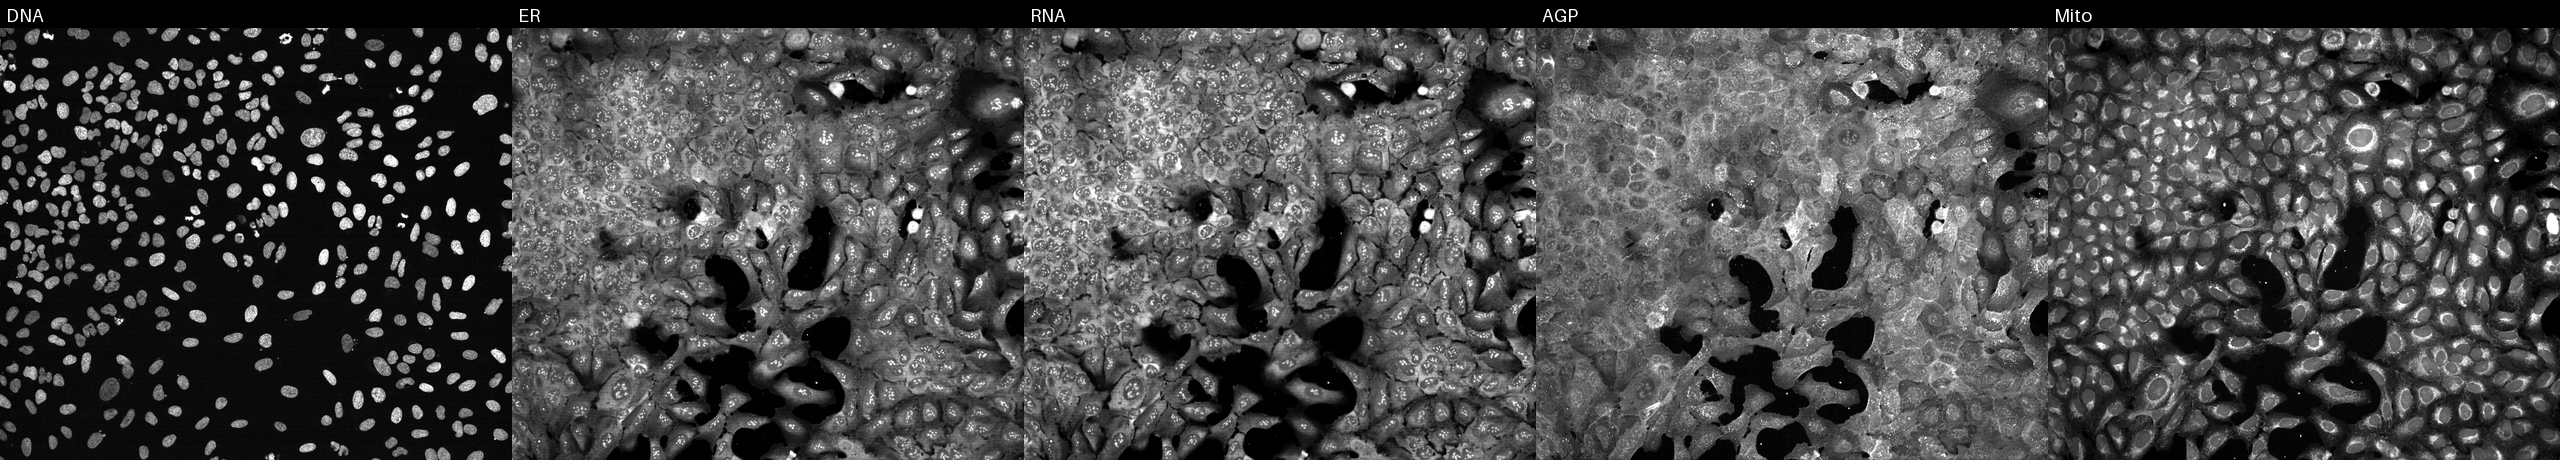
Five-channel Cell Painting image of U2OS cells with ABCA13 knocked out by CRISPR (JUMP id JCP2022_800023). Channels (left→right): DNA, ER, RNA, AGP, and Mito.